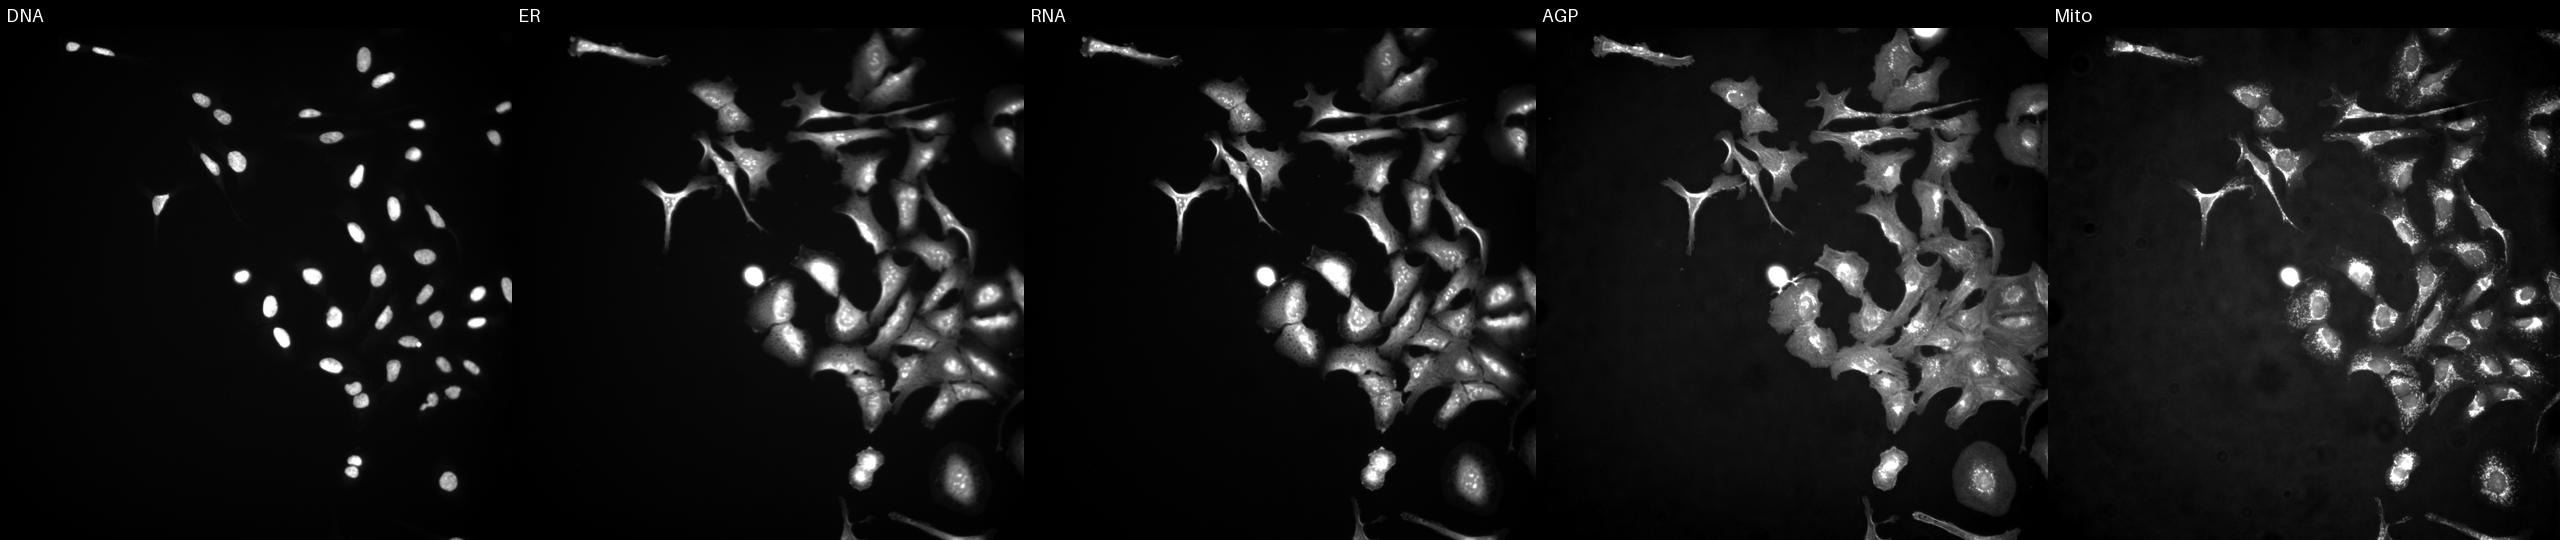
High-content fluorescence microscopy (Cell Painting). Cell line: U2OS. Perturbation: with SIRT1 overexpressed (ORF). From left to right: Hoechst 33342, concanavalin A, SYTO 14, phalloidin and WGA, MitoTracker.